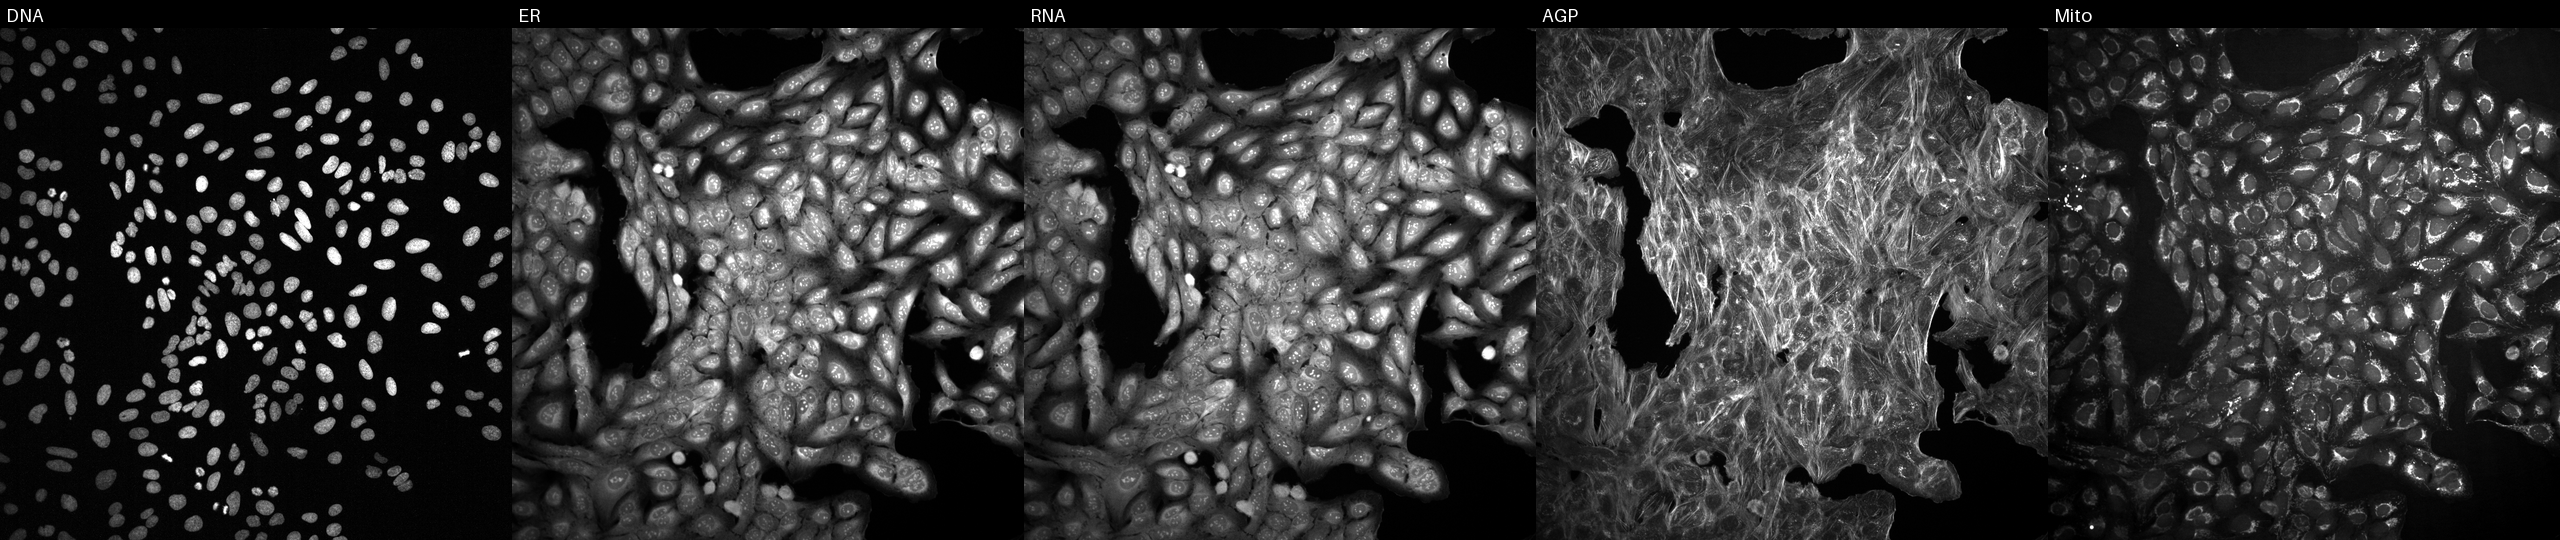
Panels show, left to right, Hoechst 33342, concanavalin A, SYTO 14, phalloidin and WGA, MitoTracker. U2OS osteosarcoma cells perturbed with a small-molecule compound (InChIKey ZUOLPKRXZRWAFV-UHFFFAOYSA-N). Cell Painting assay, JUMP-CP dataset. Source 2, plate 1053601763, well G05.